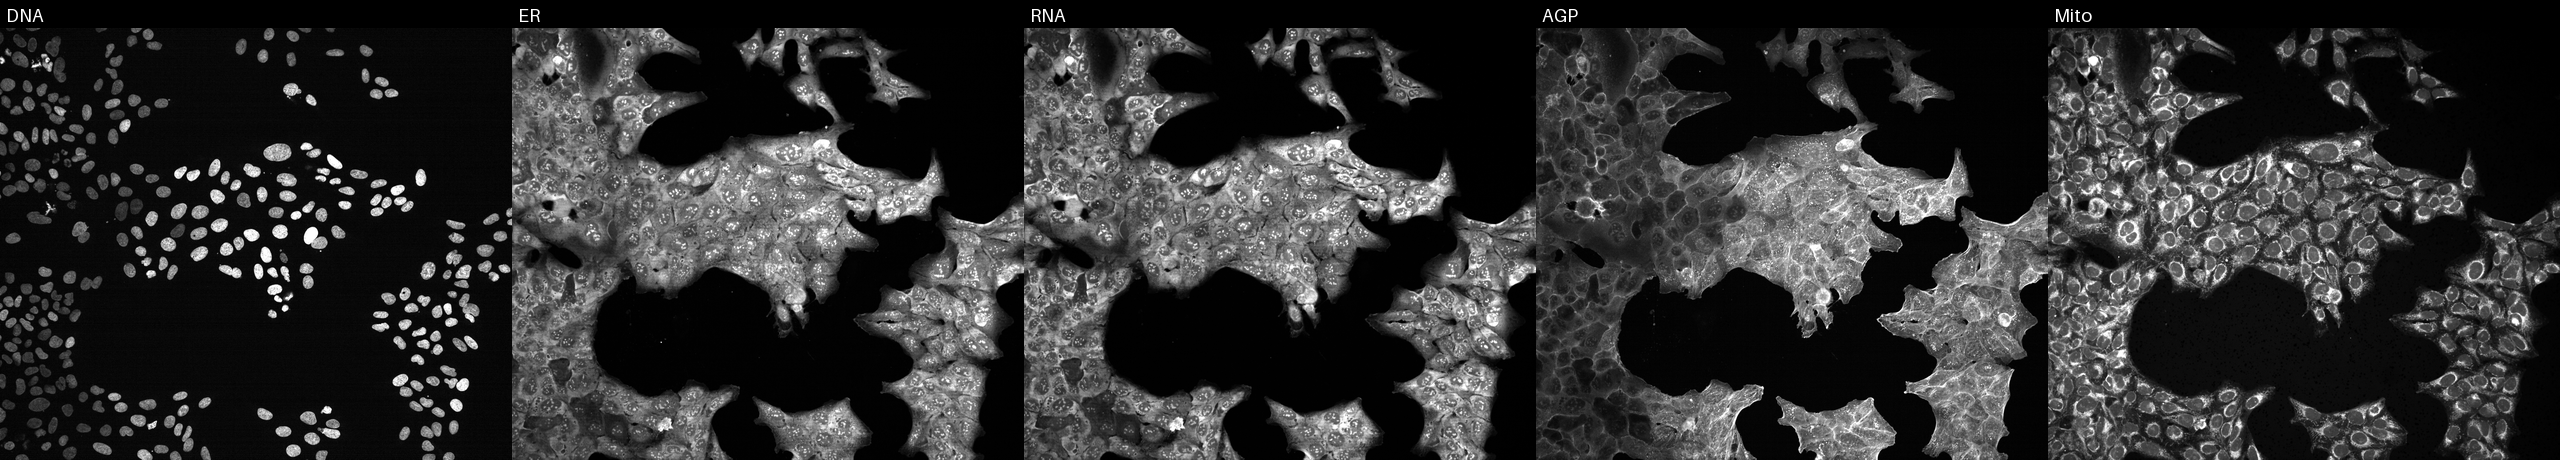
High-content fluorescence microscopy (Cell Painting). Cell line: U2OS. Perturbation: exposed to the positive-control compound LY2109761 (JUMP id JCP2022_035095). Channels (left→right): DNA, ER, RNA, AGP, and Mito.